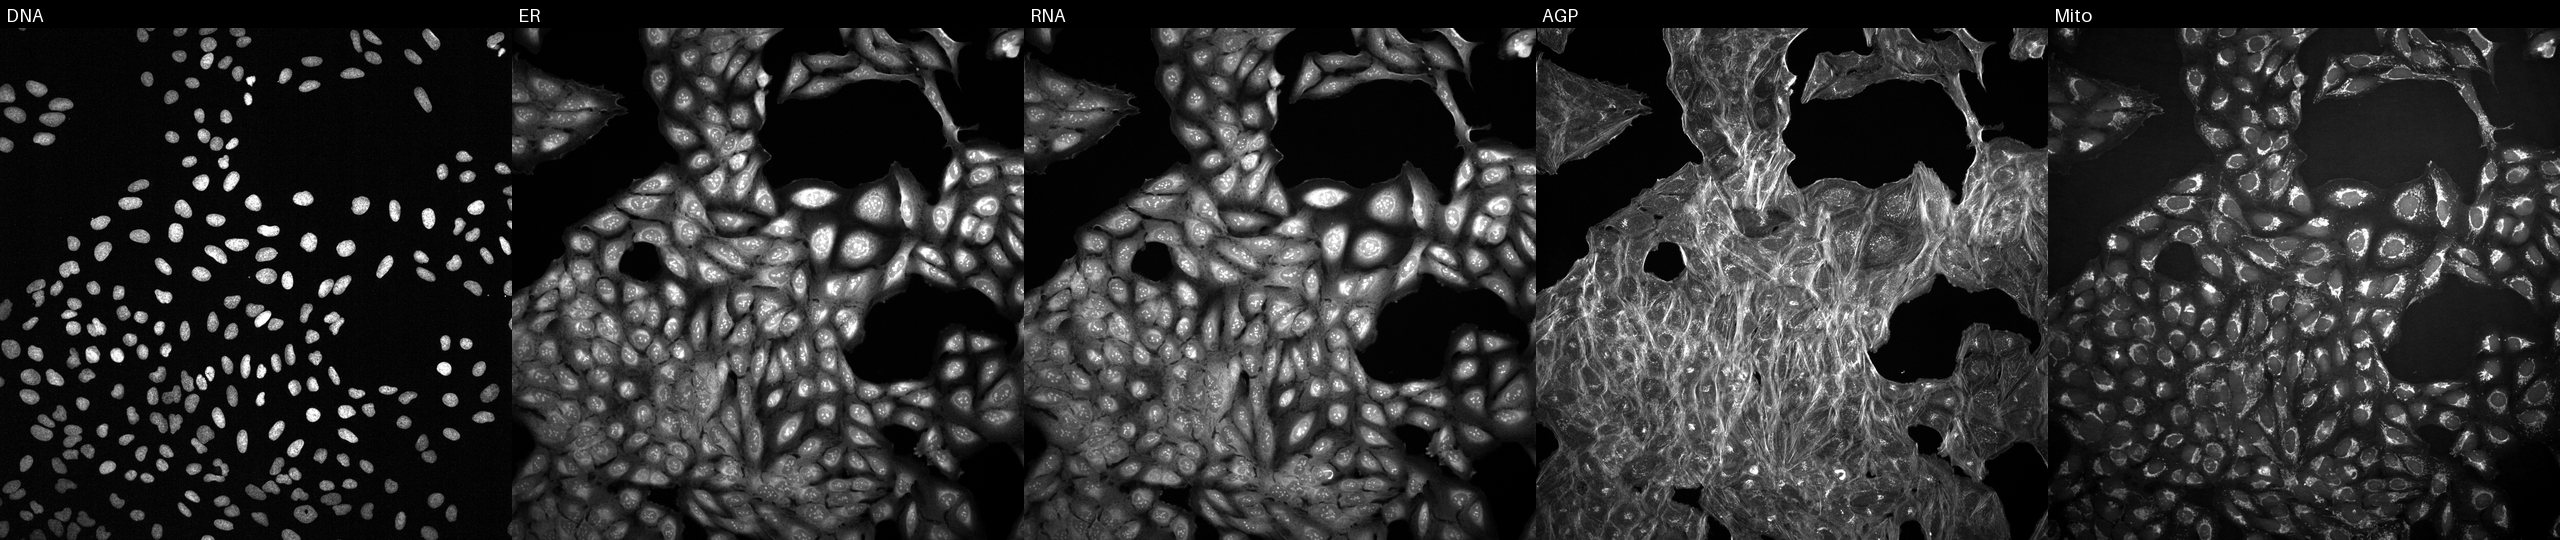
JUMP Cell Painting — TARGET2 plate. U2OS cells perturbed with a small-molecule compound [SMILES: CC(C)c1ccc2oc3[nH]c(=N)c(C(=O)O)cc3c(=O)c2c1] (JUMP id JCP2022_083099). The five panels, left to right, show DNA, ER, RNA, AGP, and Mito. Source 2, plate 1053600674, well I07.